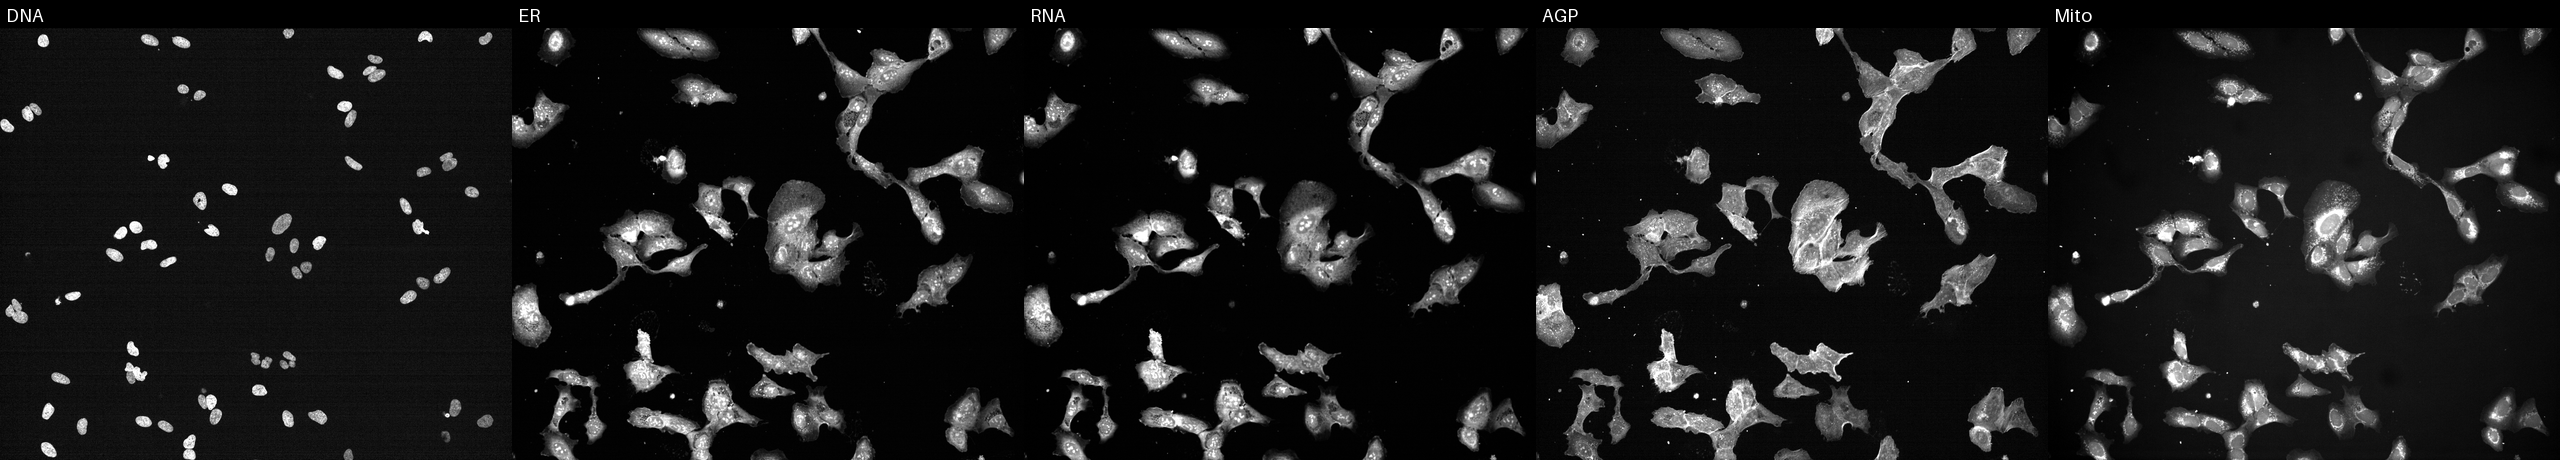
U2OS cells, Cell Painting assay, treated with a small-molecule compound. The five panels, left to right, show DNA (nuclei); ER (endoplasmic reticulum); RNA (nucleoli and cytoplasmic RNA); AGP (actin cytoskeleton, Golgi, and plasma membrane); Mito (mitochondria). Each panel is percentile-stretched 16-bit fluorescence.